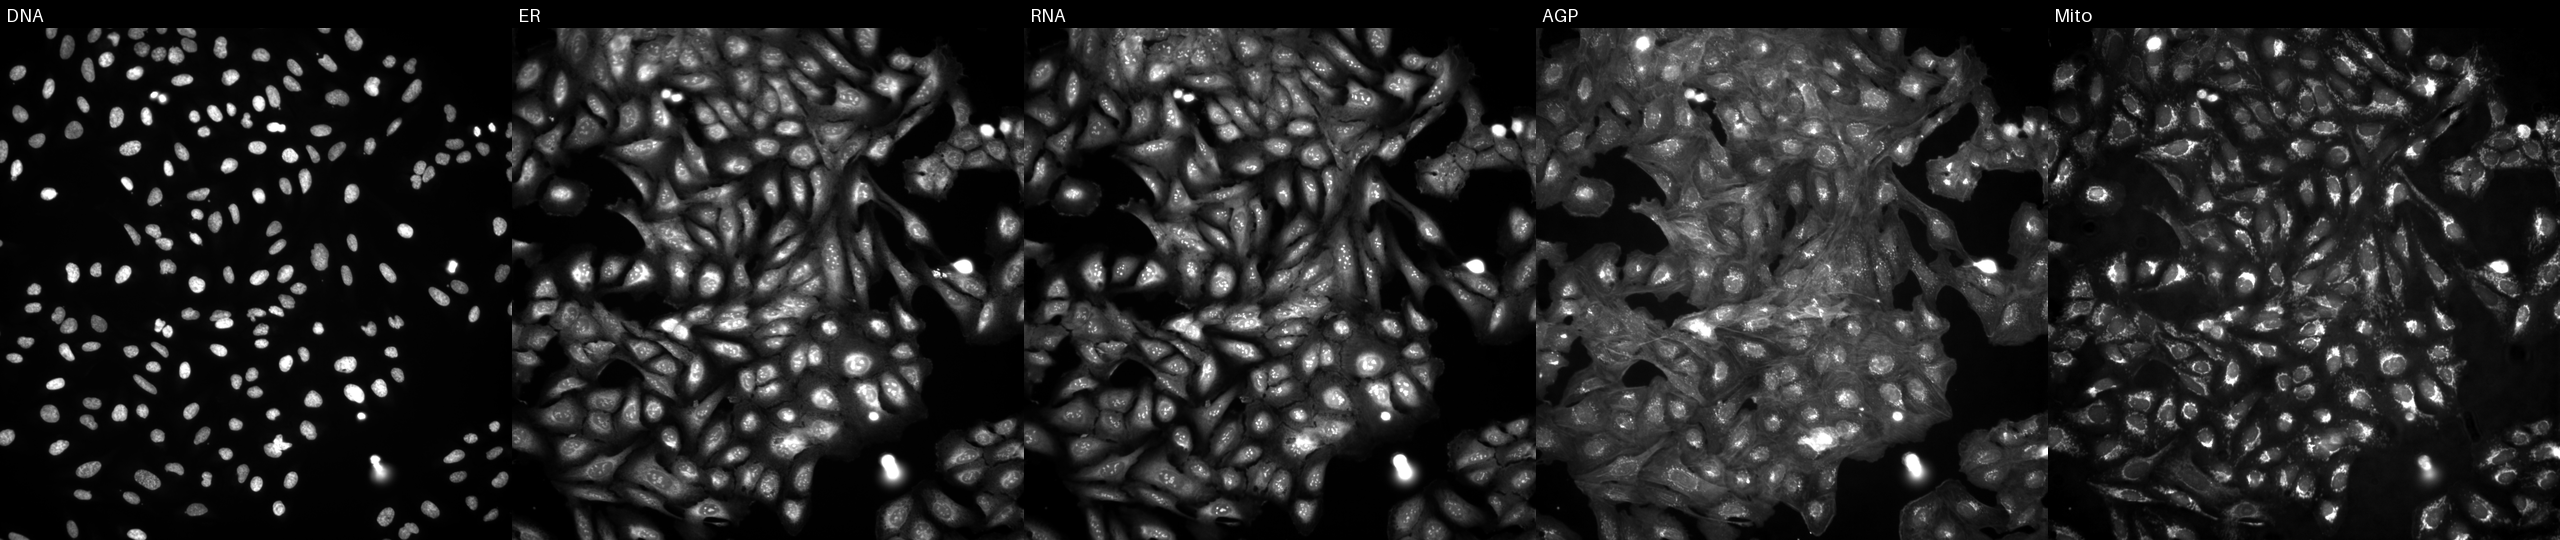
High-content fluorescence microscopy (Cell Painting). Cell line: U2OS. Perturbation: in an empty control well (no perturbation) (JUMP id JCP2022_999999). Panels show, left to right, DNA, ER, RNA, AGP, and Mito.